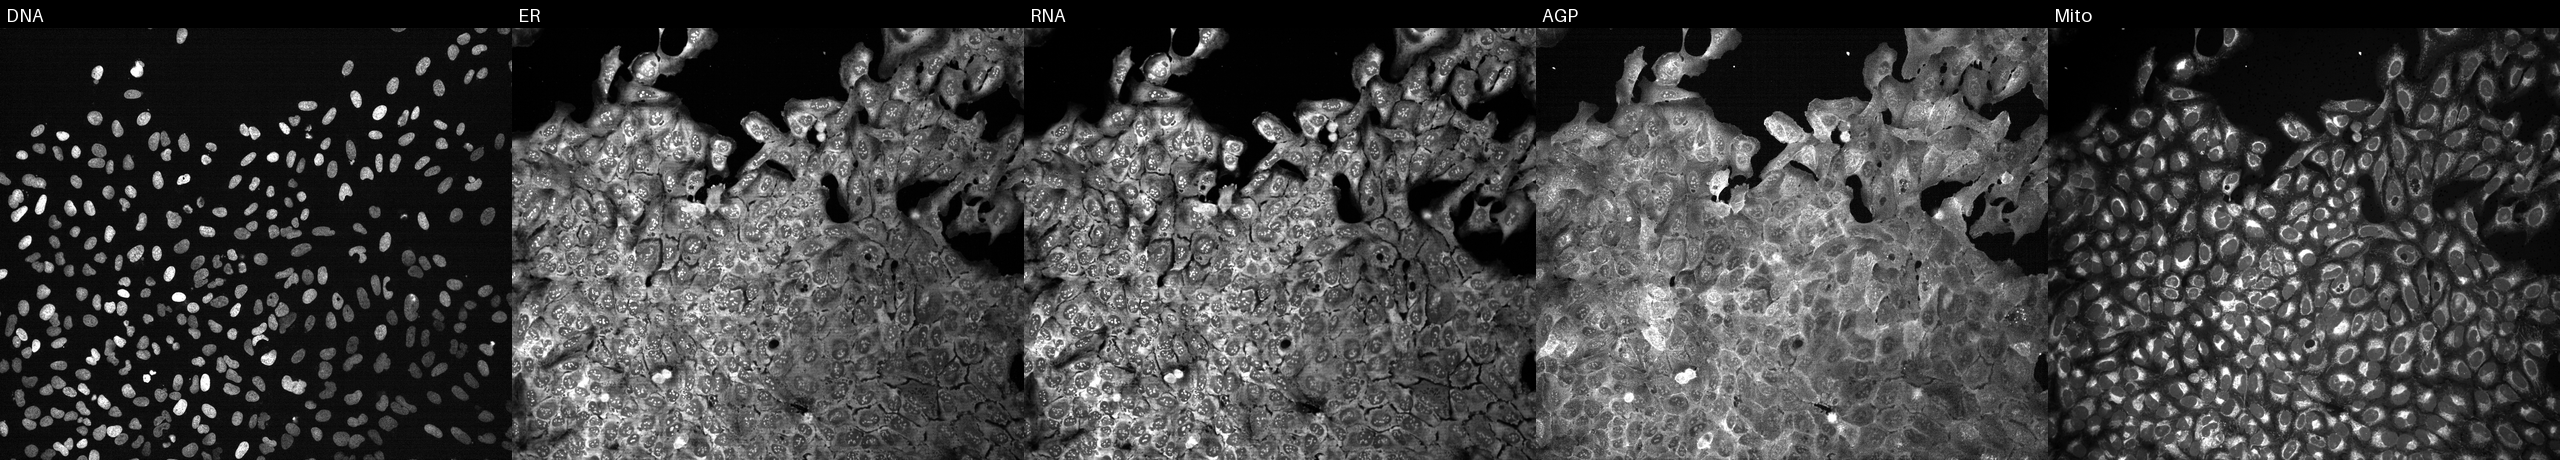
Five-channel Cell Painting image of U2OS cells with MYH8 knocked out by CRISPR. The five panels, left to right, show Hoechst 33342, concanavalin A, SYTO 14, phalloidin and WGA, MitoTracker.